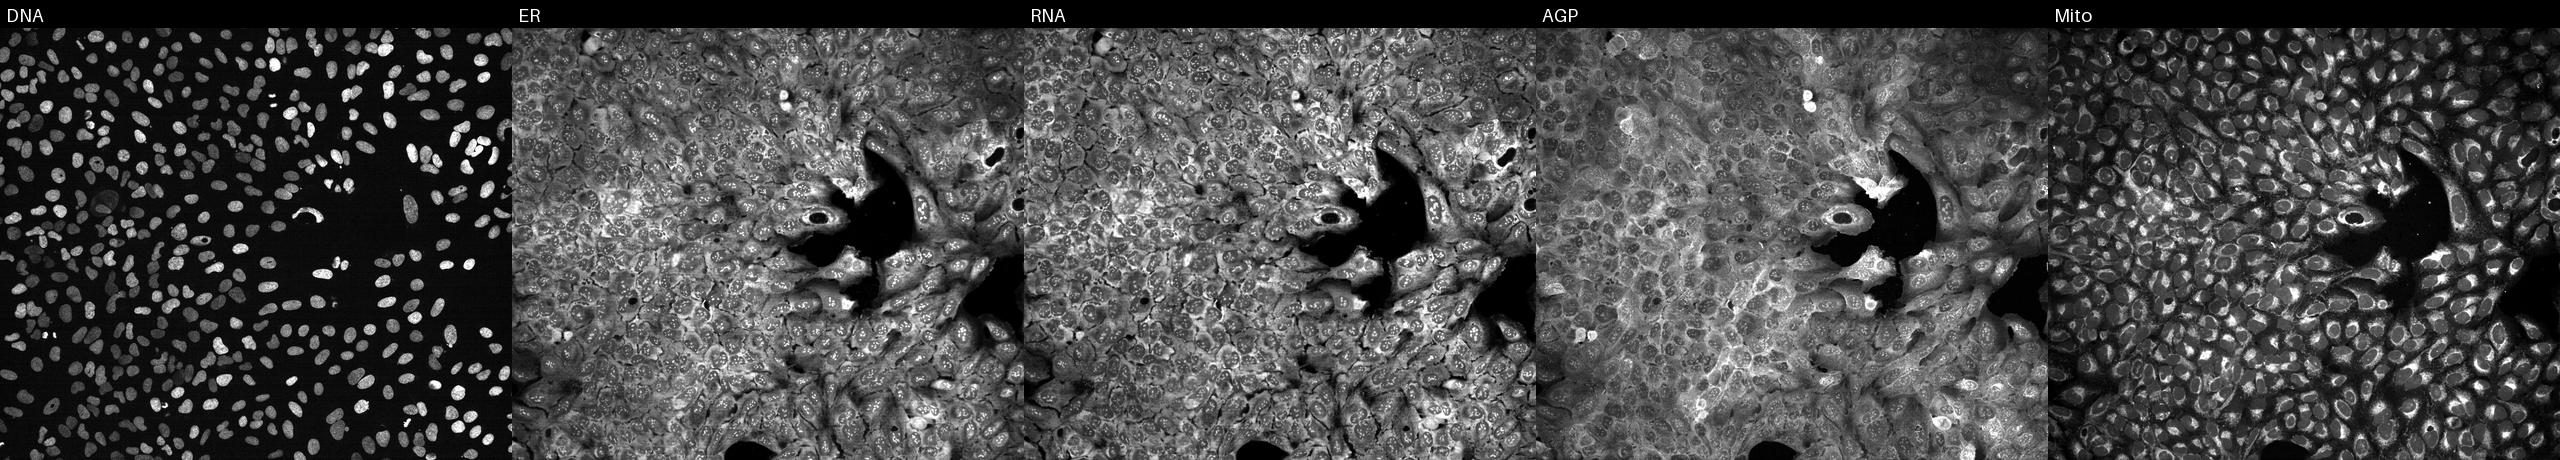
Five-channel Cell Painting image of U2OS cells with B3GNT3 knocked out by CRISPR (JUMP id JCP2022_800781). Panels show, left to right, DNA, ER, RNA, AGP, and Mito.